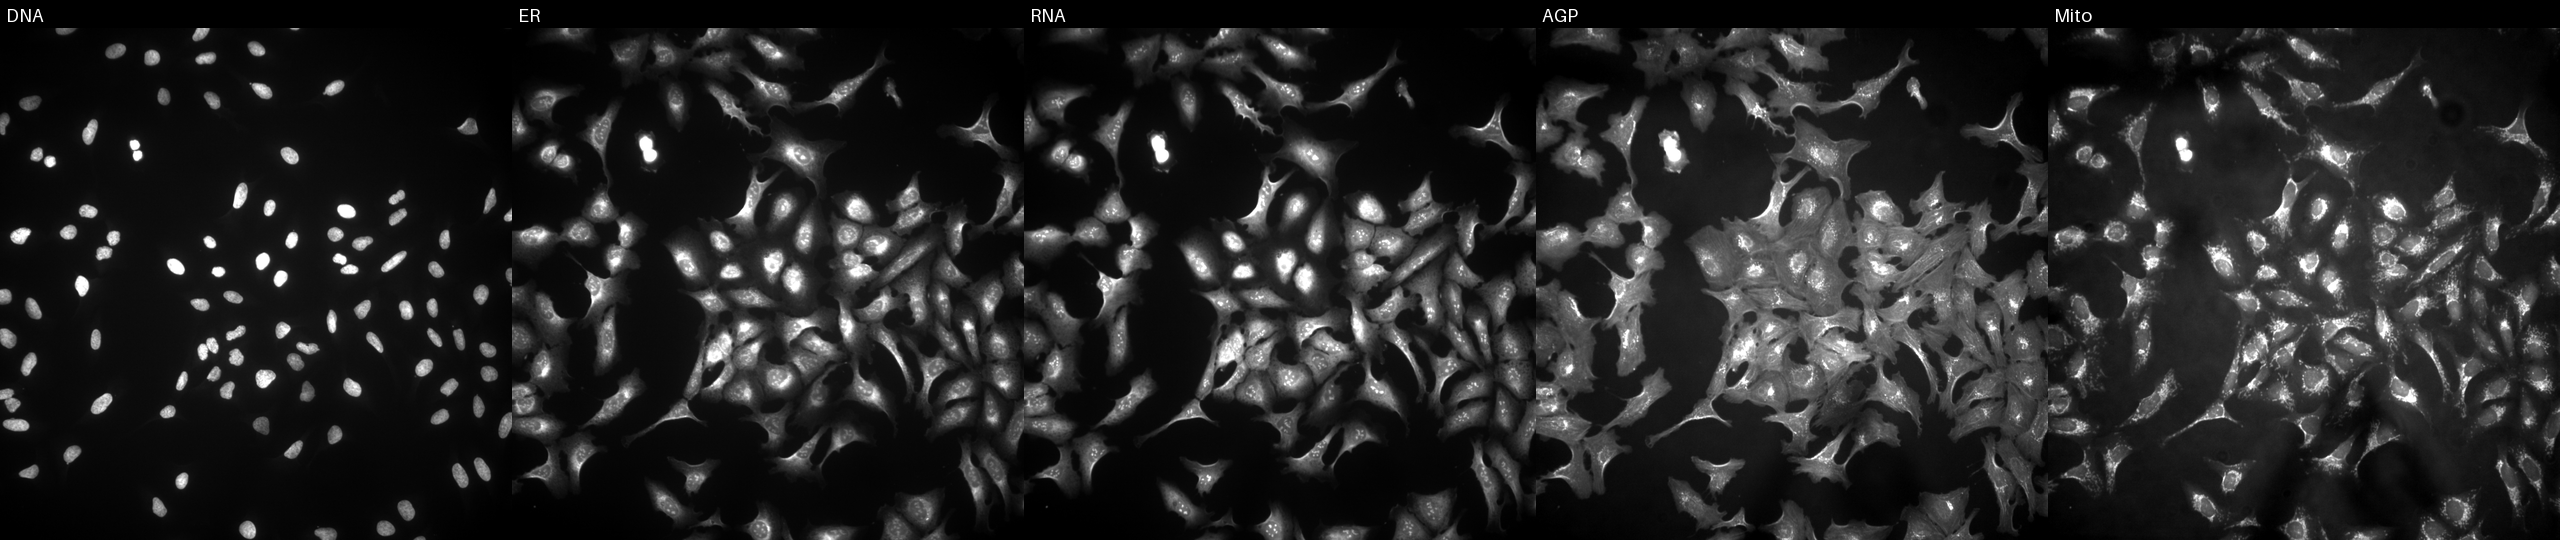
Five-channel Cell Painting image of U2OS cells with SHPK overexpressed (ORF) (JUMP id JCP2022_902660). Channels (left→right): DNA, ER, RNA, AGP, and Mito.